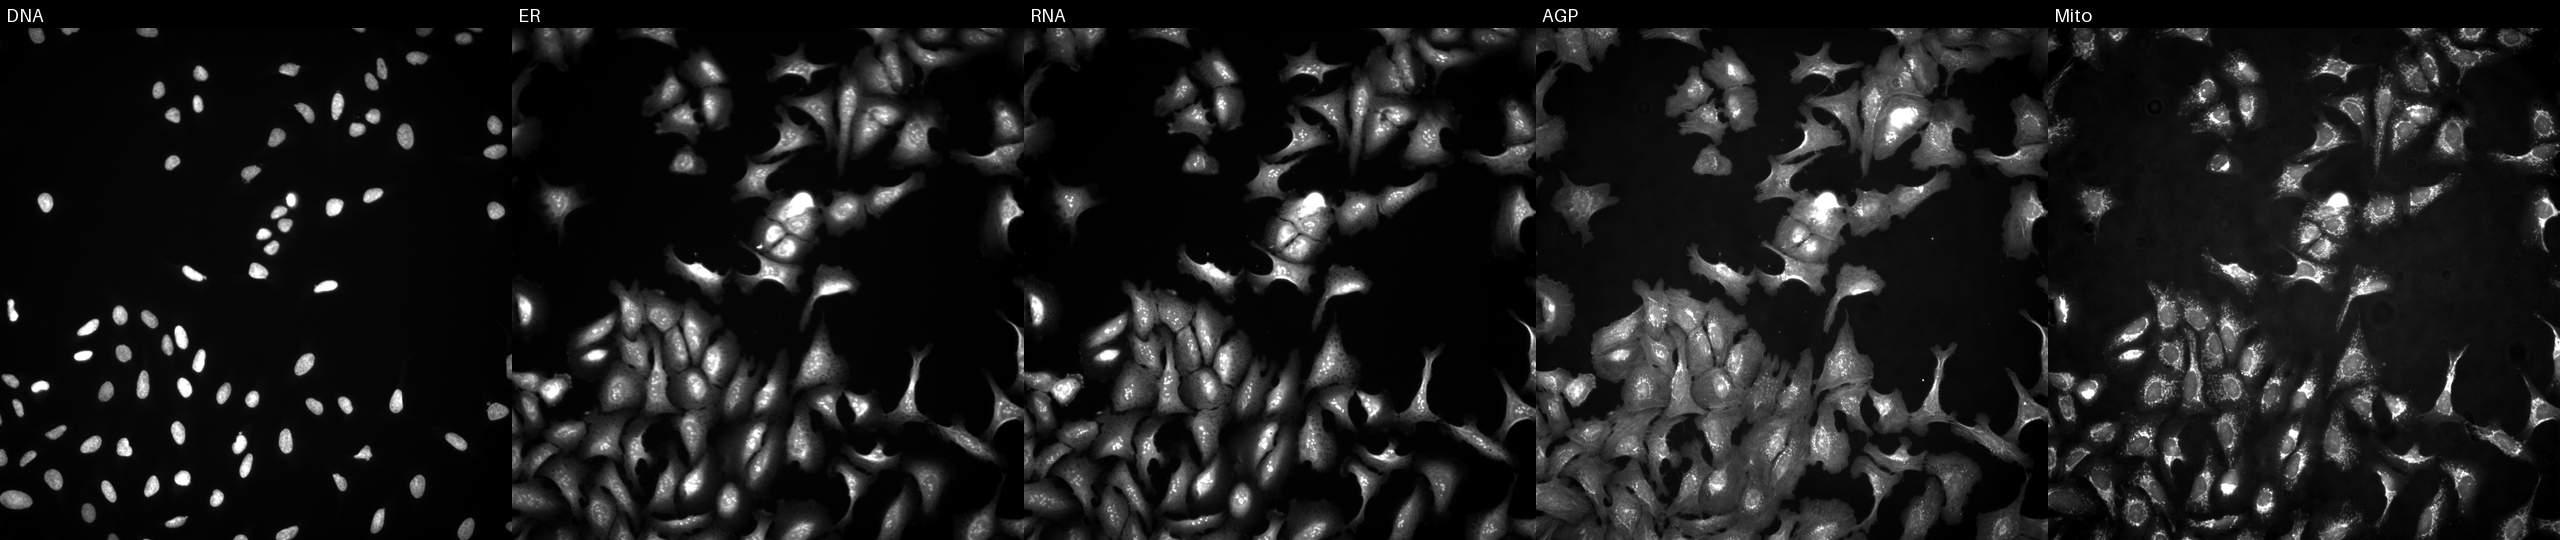
High-content fluorescence microscopy (Cell Painting). Cell line: U2OS. Perturbation: with ACYP1 overexpressed (ORF) (JUMP id JCP2022_900019). Panels show, left to right, DNA, ER, RNA, AGP, and Mito. Source 4, plate BR00124787, well E09.